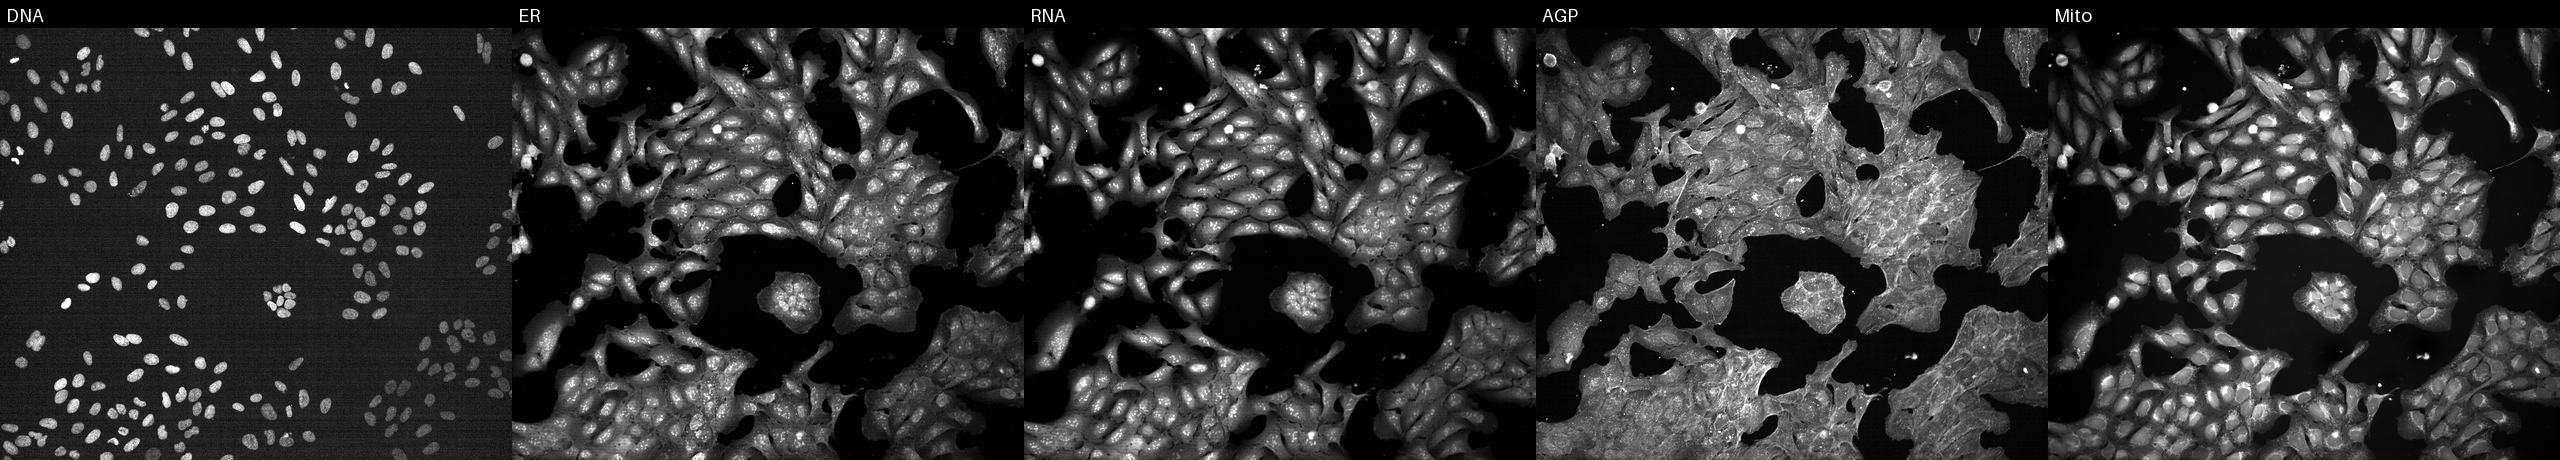
Five-channel Cell Painting image of U2OS cells perturbed with a small-molecule compound. From left to right: DNA, ER, RNA, AGP, and Mito.